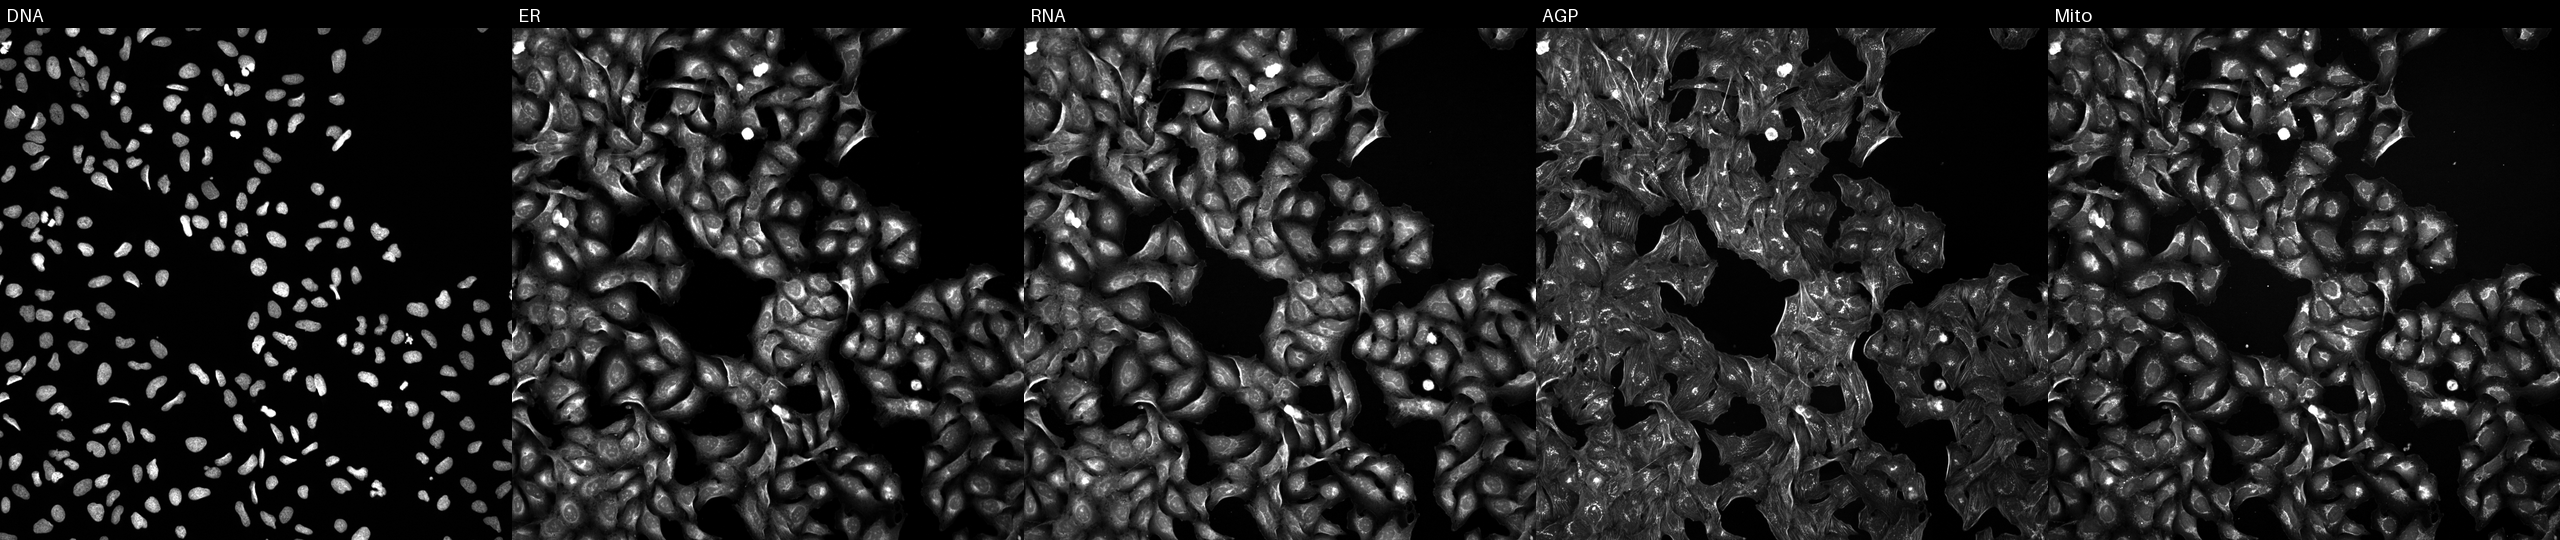
U2OS cells, Cell Painting assay, exposed to the positive-control compound NVS-PAK1-1. Channels (left→right): DNA (nuclei); ER (endoplasmic reticulum); RNA (nucleoli and cytoplasmic RNA); AGP (actin cytoskeleton, Golgi, and plasma membrane); Mito (mitochondria). Each panel is percentile-stretched 16-bit fluorescence.